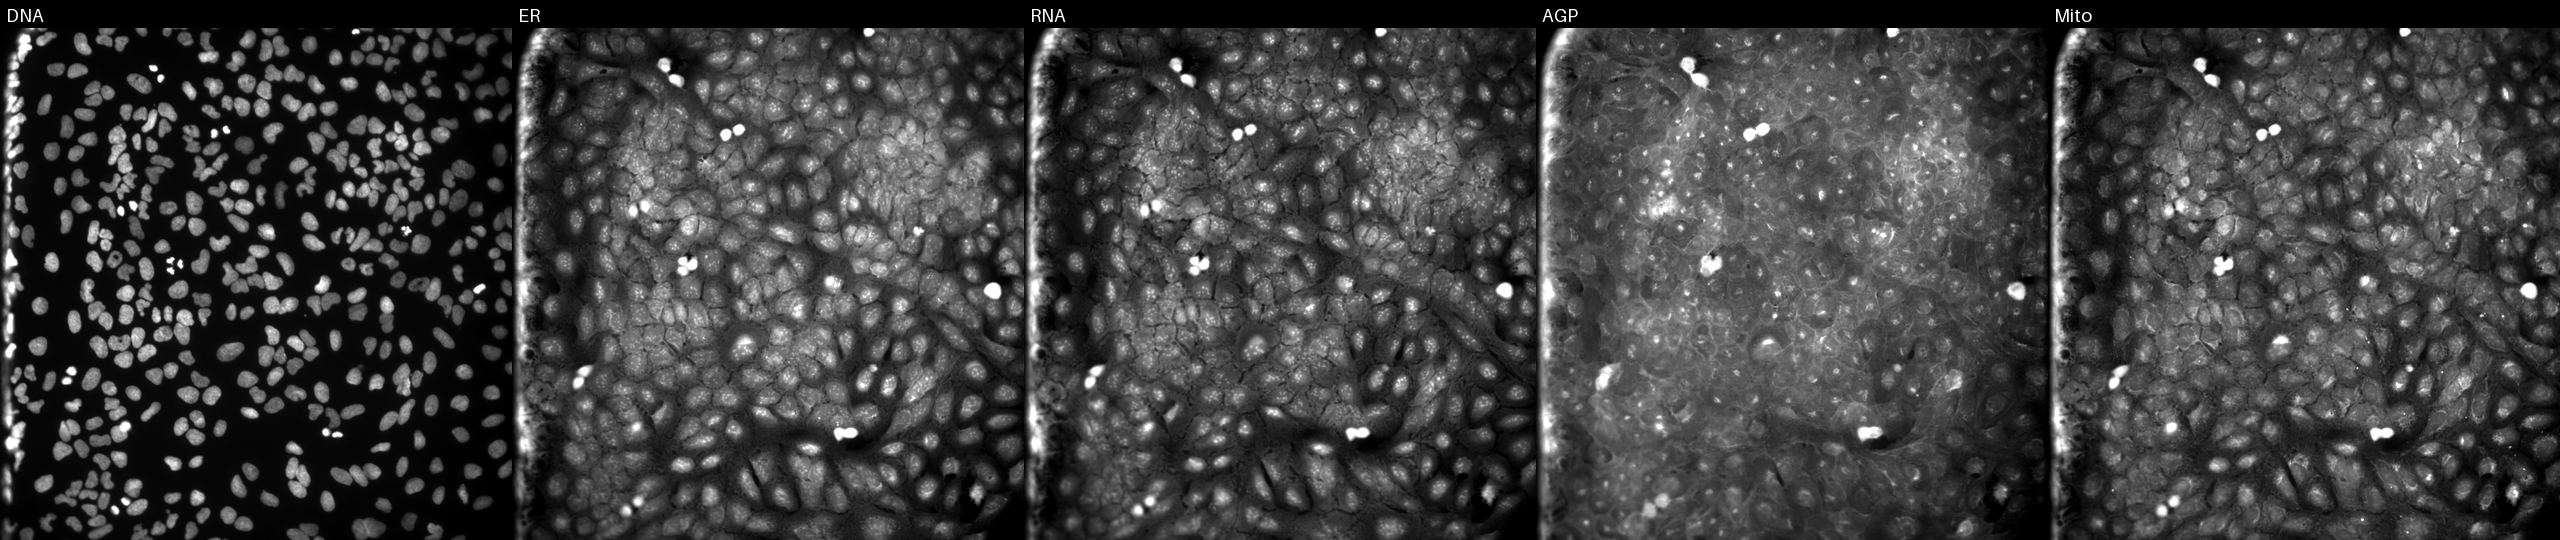
This image strip shows the five Cell Painting channels for a single field of U2OS cells perturbed with a small-molecule compound (InChIKey XBTMLTKISVDMIY-UHFFFAOYSA-N) (JUMP id JCP2022_102656). The five panels, left to right, show Hoechst 33342, concanavalin A, SYTO 14, phalloidin and WGA, MitoTracker. Source 9, plate GR00003382, well V08.